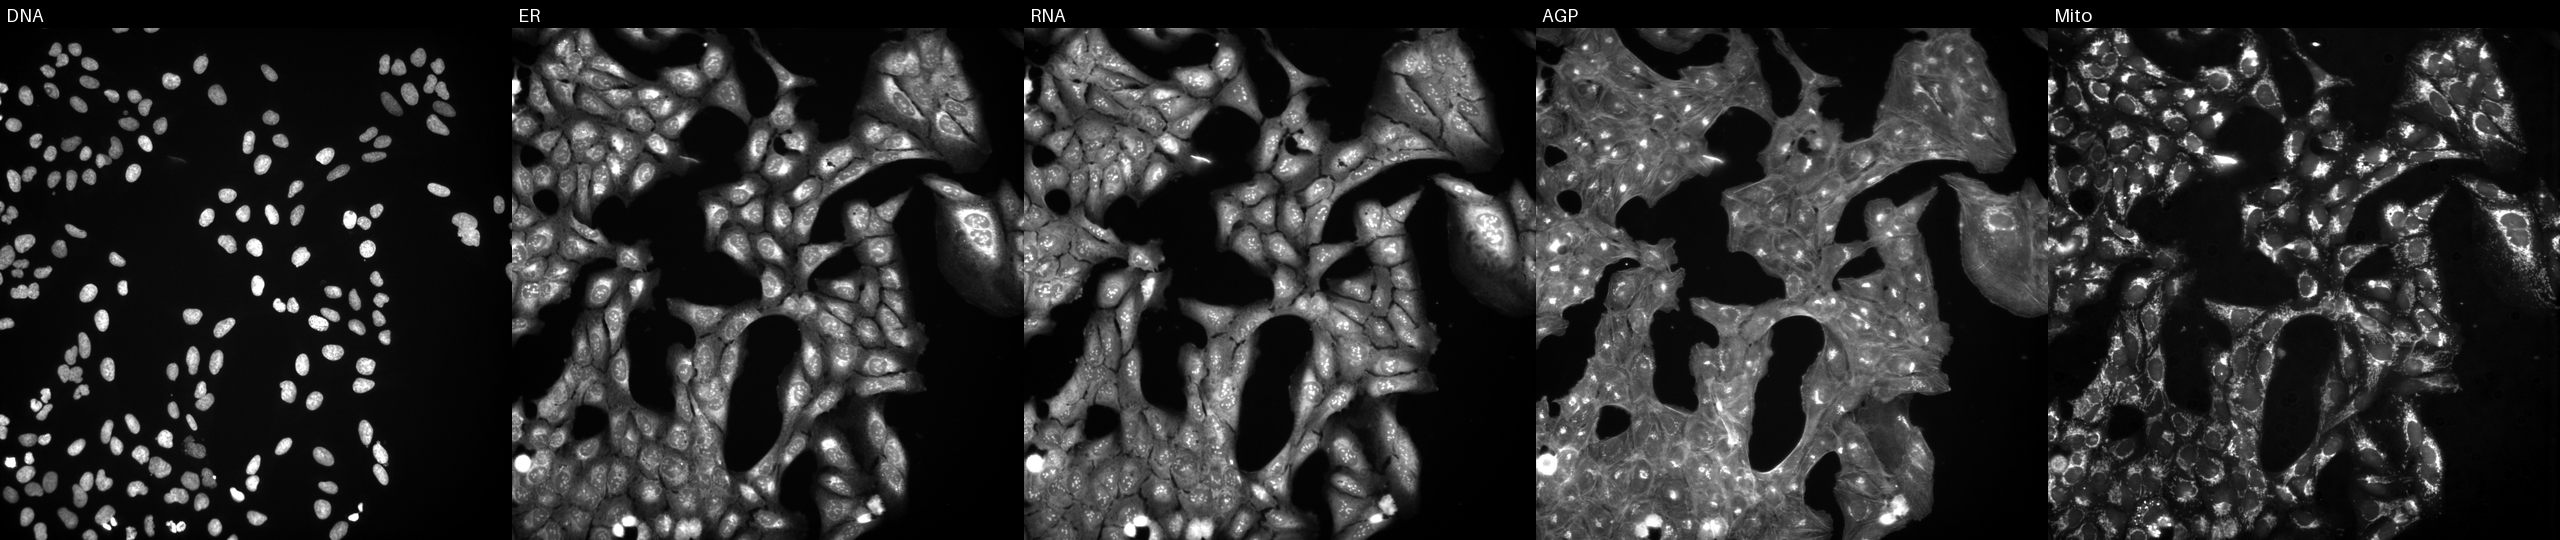
Channels (left→right): DNA (nuclei); ER (endoplasmic reticulum); RNA (nucleoli and cytoplasmic RNA); AGP (actin cytoskeleton, Golgi, and plasma membrane); Mito (mitochondria). U2OS osteosarcoma cells exposed to a small-molecule compound (InChIKey PQECNVXEOZYRLJ-UHFFFAOYSA-N) (JUMP id JCP2022_070275). Cell Painting assay, JUMP-CP dataset.